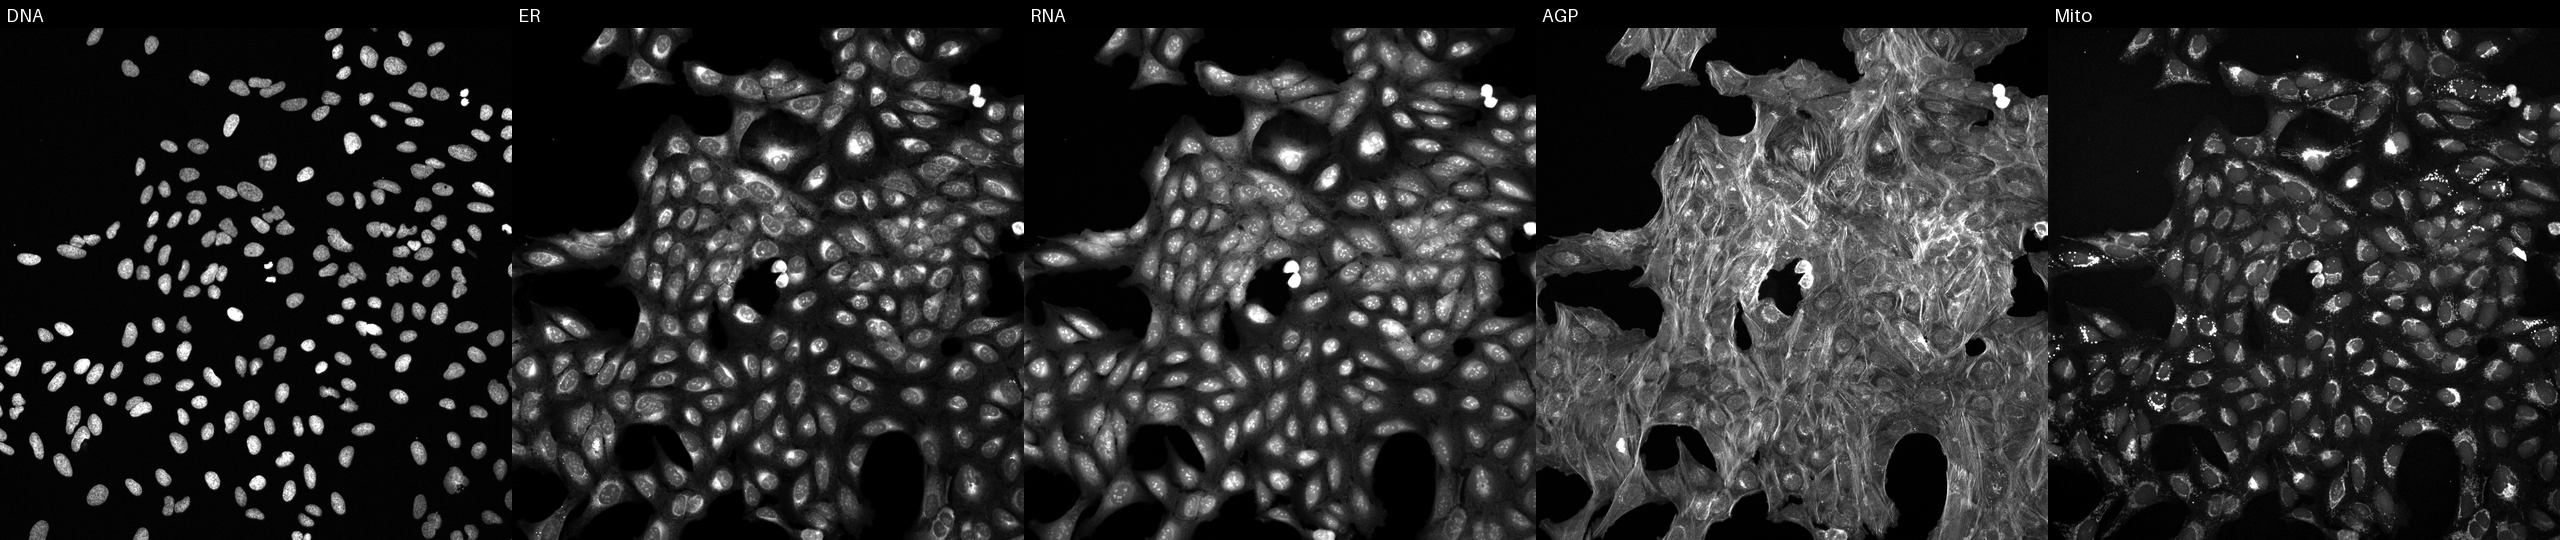
JUMP Cell Painting — TARGET2 plate. U2OS cells treated with quinidine (positive-control compound). Panels show, left to right, DNA (nuclei); ER (endoplasmic reticulum); RNA (nucleoli and cytoplasmic RNA); AGP (actin cytoskeleton, Golgi, and plasma membrane); Mito (mitochondria).